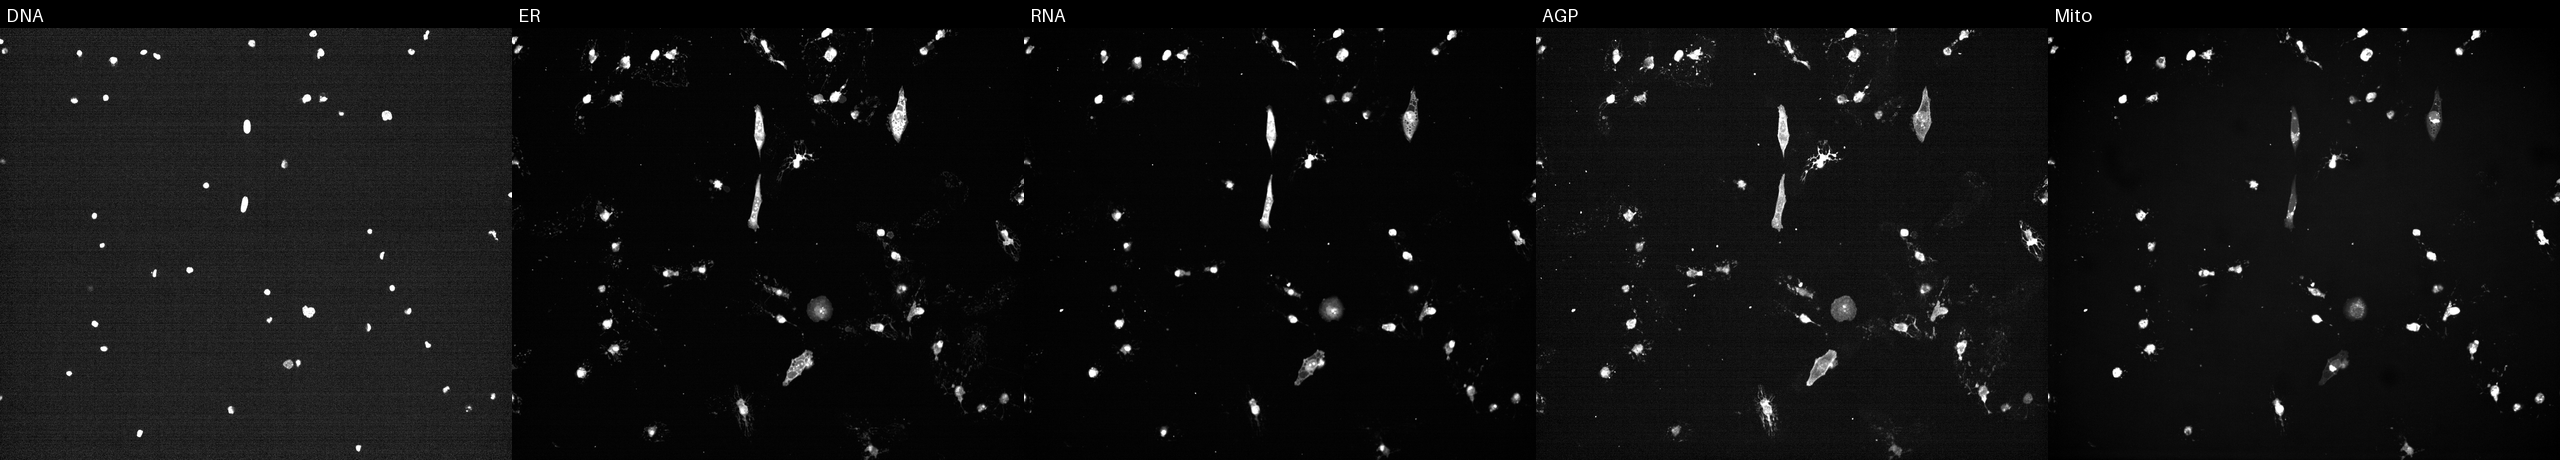
JUMP Cell Painting — TARGET2 plate. U2OS cells exposed to a small-molecule compound (InChIKey XUZQTIZWMHMWOC-UHFFFAOYSA-N). Panels show, left to right, Hoechst 33342, concanavalin A, SYTO 14, phalloidin and WGA, MitoTracker.